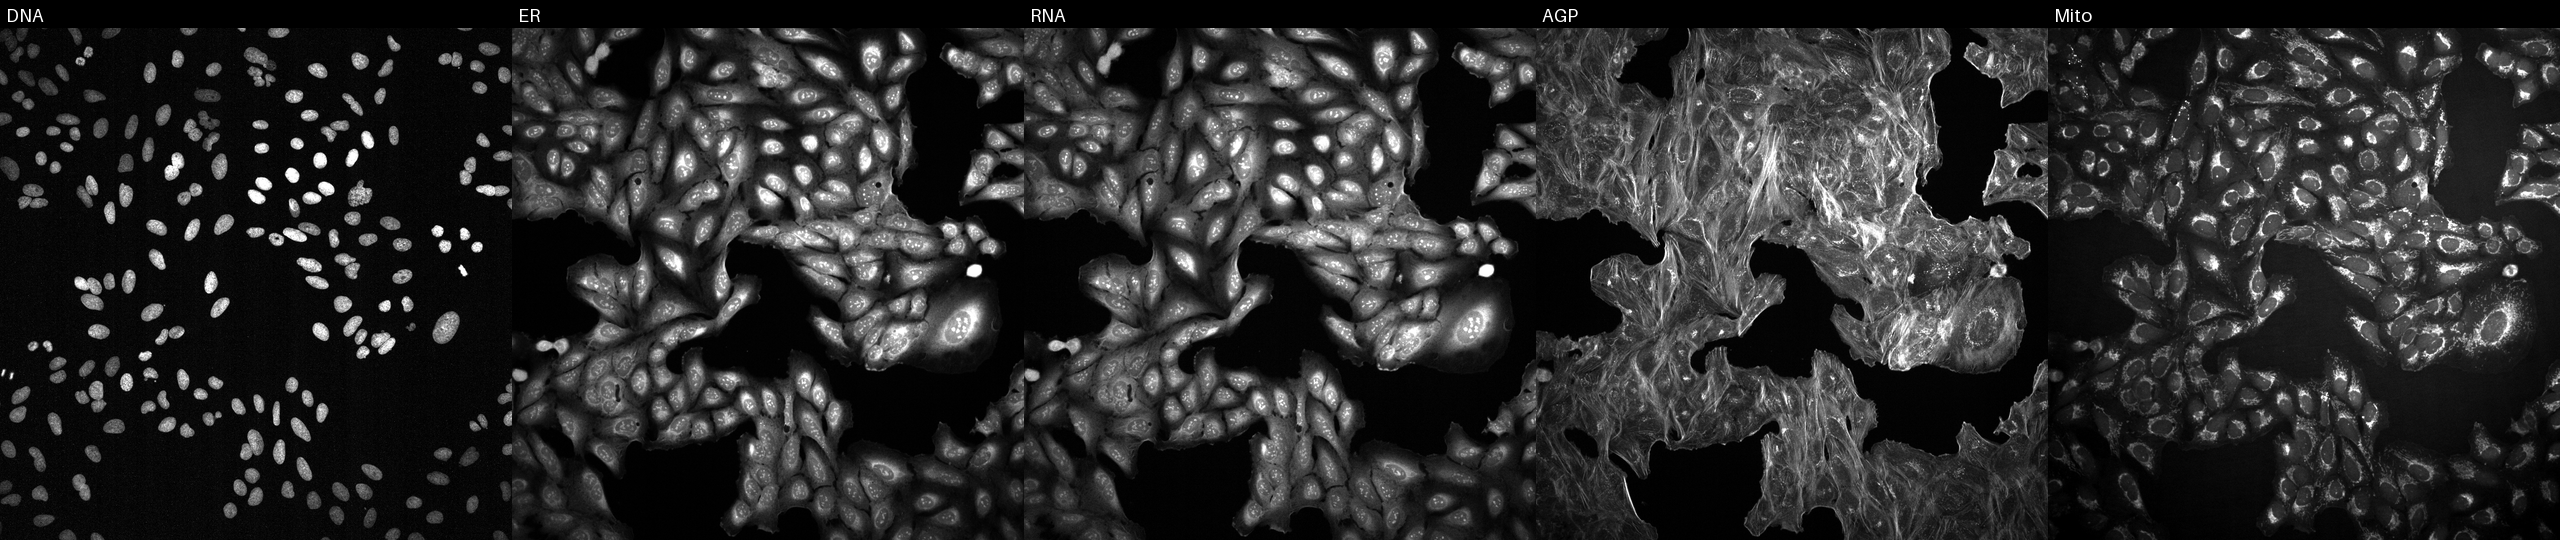
U2OS cells, Cell Painting assay, exposed to a small-molecule compound (InChIKey RYEFFICCPKWYML-UHFFFAOYSA-N) [SMILES: CC(C)(O)C1C2OC(=O)C1C1(O)CC3OC34C(=O)OC2C14C]. From left to right: DNA (nuclei); ER (endoplasmic reticulum); RNA (nucleoli and cytoplasmic RNA); AGP (actin cytoskeleton, Golgi, and plasma membrane); Mito (mitochondria). Each panel is percentile-stretched 16-bit fluorescence.